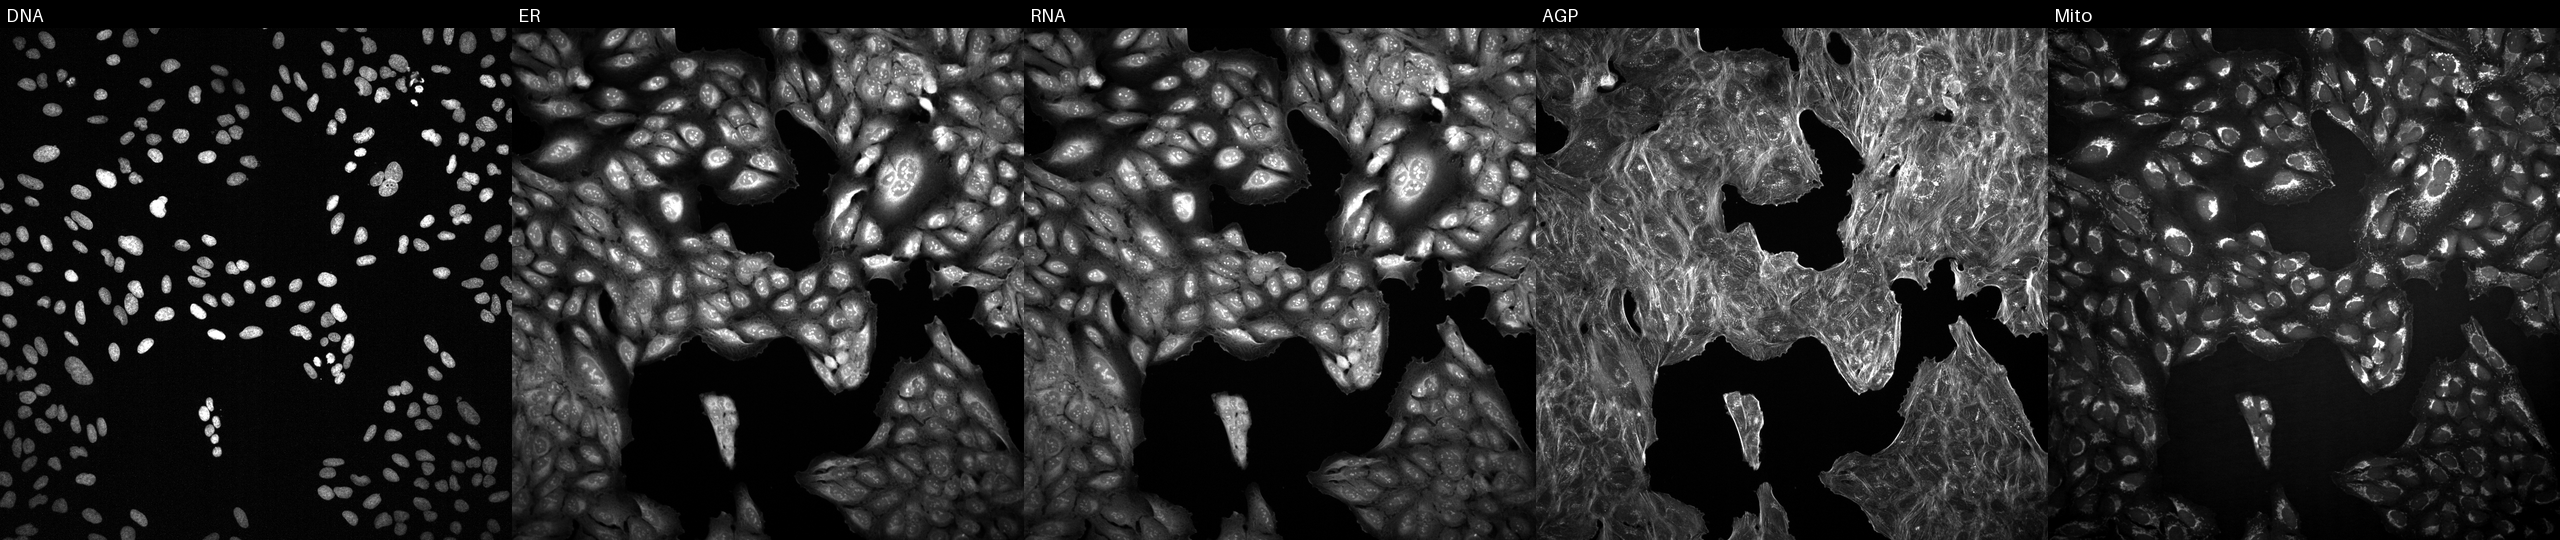
Channels (left→right): Hoechst 33342, concanavalin A, SYTO 14, phalloidin and WGA, MitoTracker. U2OS osteosarcoma cells perturbed with a small-molecule compound (InChIKey PDMUGYOXRHVNMO-UHFFFAOYSA-N) [SMILES: OCCn1cc(-c2cnc3nnn(Cc4ccc5ncccc5c4)c3n2)cn1] (JUMP id JCP2022_067886). Cell Painting assay, JUMP-CP dataset.